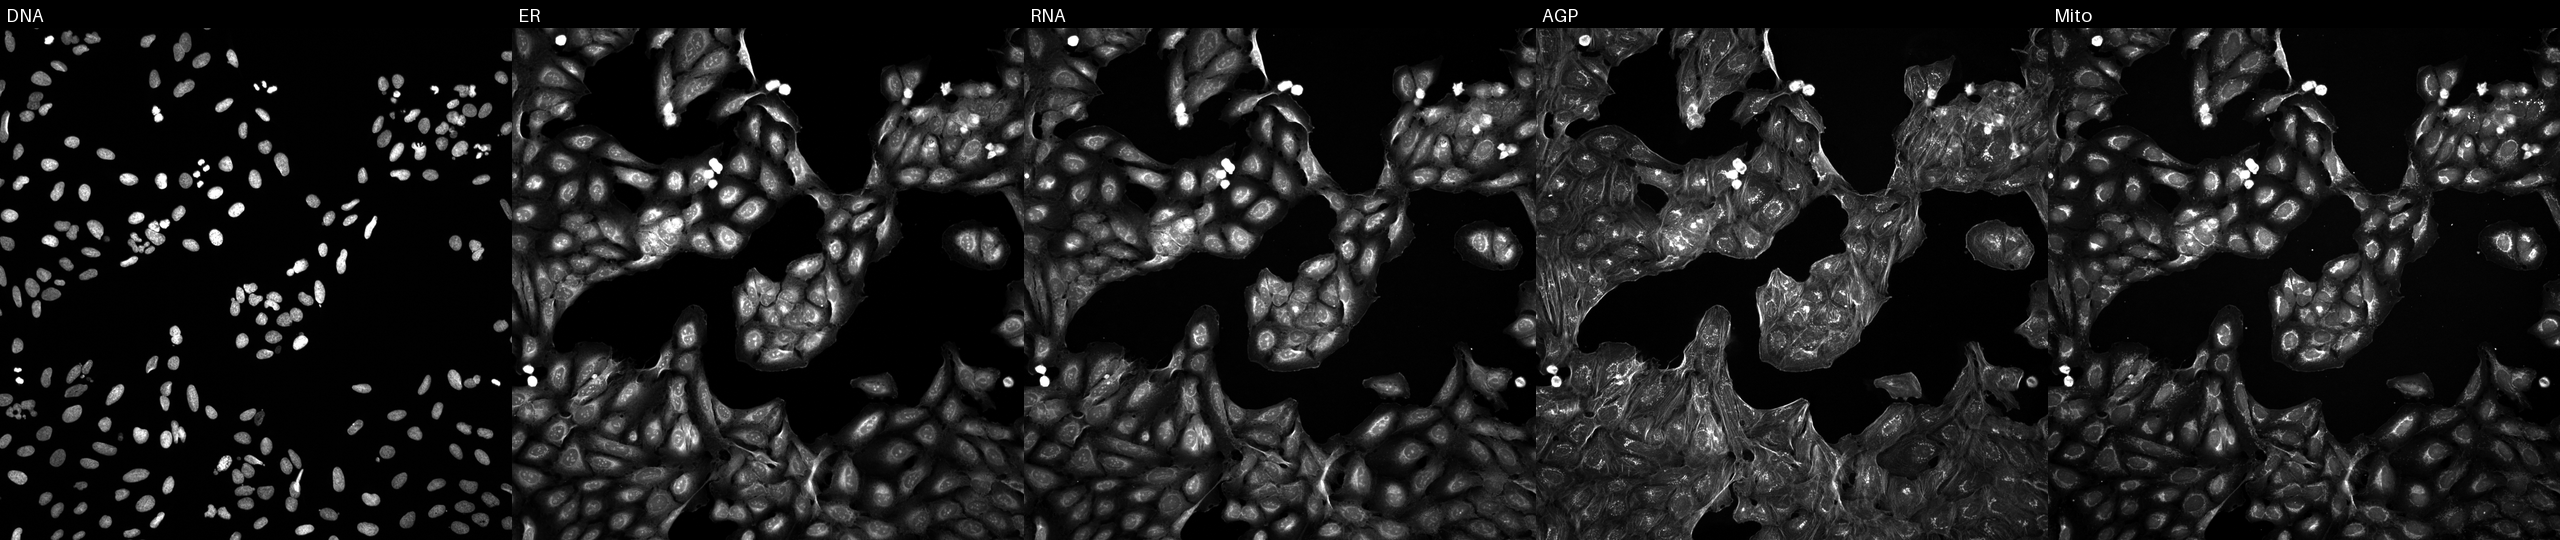
Five-channel Cell Painting image of U2OS cells treated with a small-molecule compound (JUMP id JCP2022_071279). Channels (left→right): Hoechst 33342, concanavalin A, SYTO 14, phalloidin and WGA, MitoTracker.